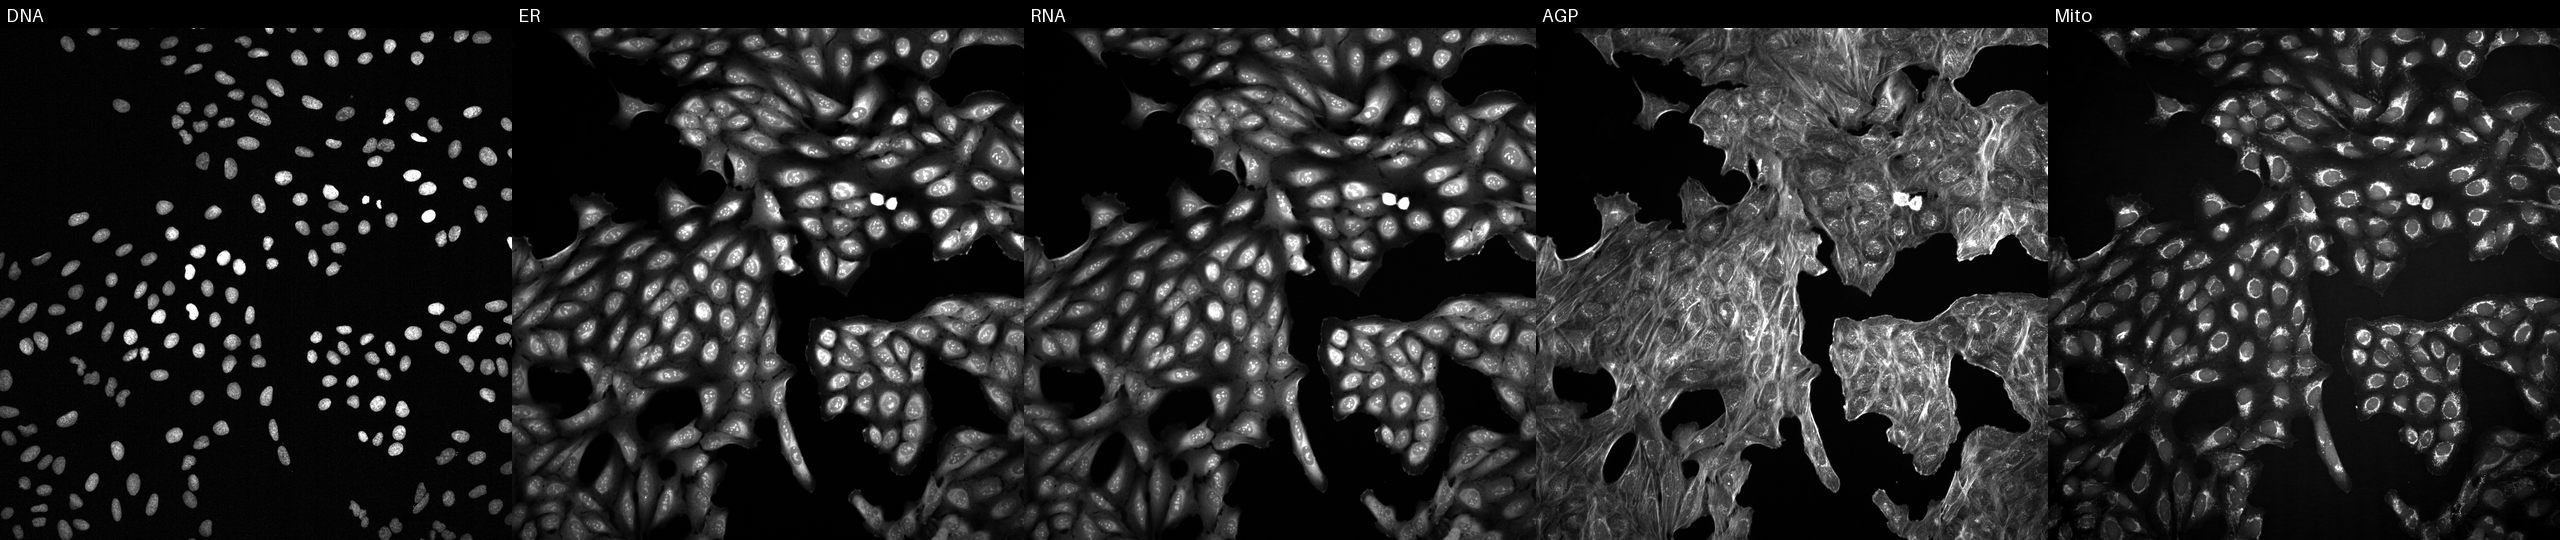
Channels (left→right): DNA, ER, RNA, AGP, and Mito. U2OS osteosarcoma cells perturbed with a small-molecule compound (InChIKey LAEVSHYUVWSMHG-UHFFFAOYSA-N). Cell Painting assay, JUMP-CP dataset. Source 2, plate 1053601763, well M19.